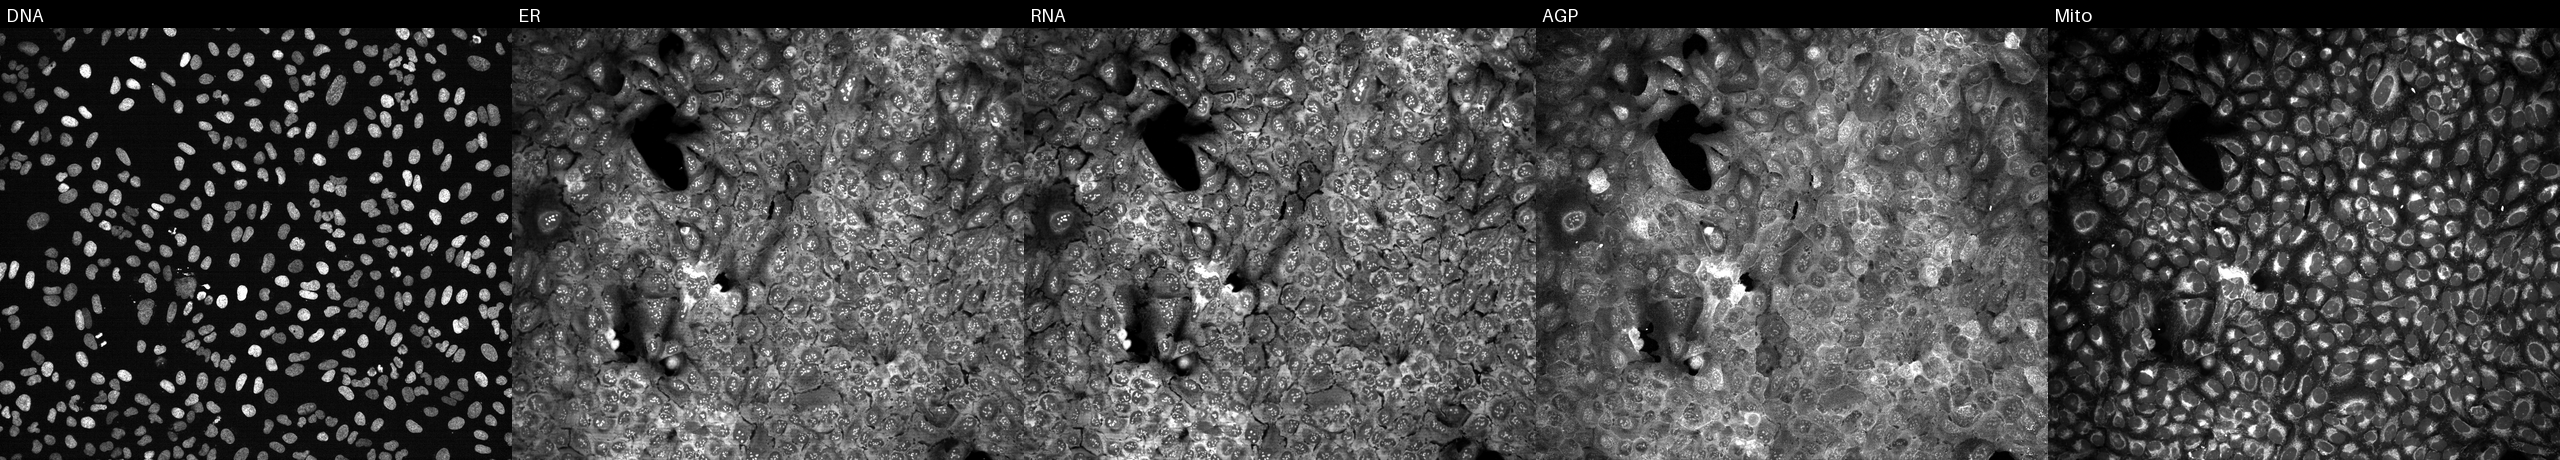
Five-channel Cell Painting image of U2OS cells with SLC15A1 knocked out by CRISPR (JUMP id JCP2022_806380). The five panels, left to right, show DNA, ER, RNA, AGP, and Mito.